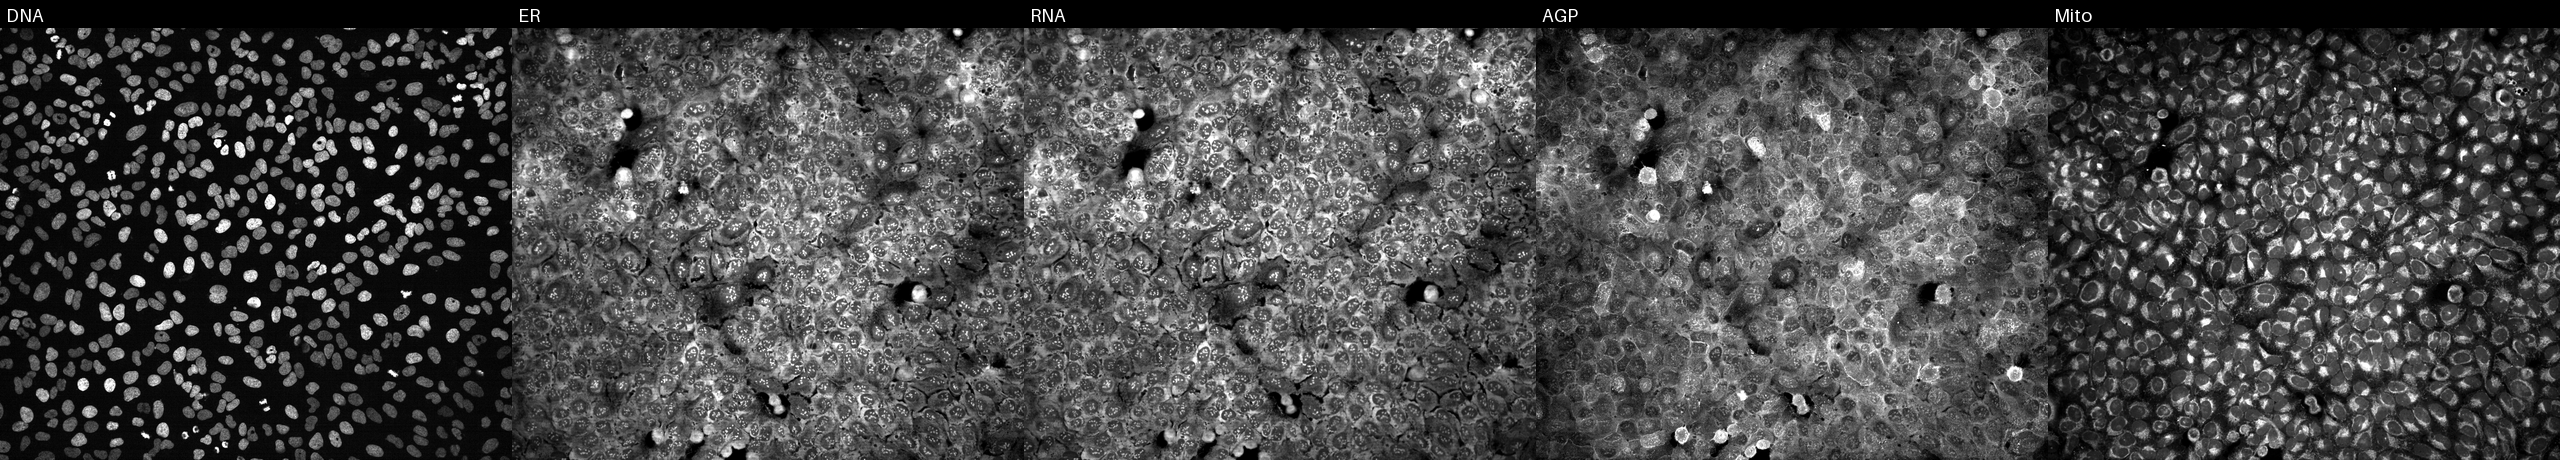
U2OS cells, Cell Painting assay, CRISPR-edited to disrupt PLCB4. The five panels, left to right, show Hoechst 33342, concanavalin A, SYTO 14, phalloidin and WGA, MitoTracker. Each panel is percentile-stretched 16-bit fluorescence. Source 13, plate CP-CC9-R4-04, well M17.